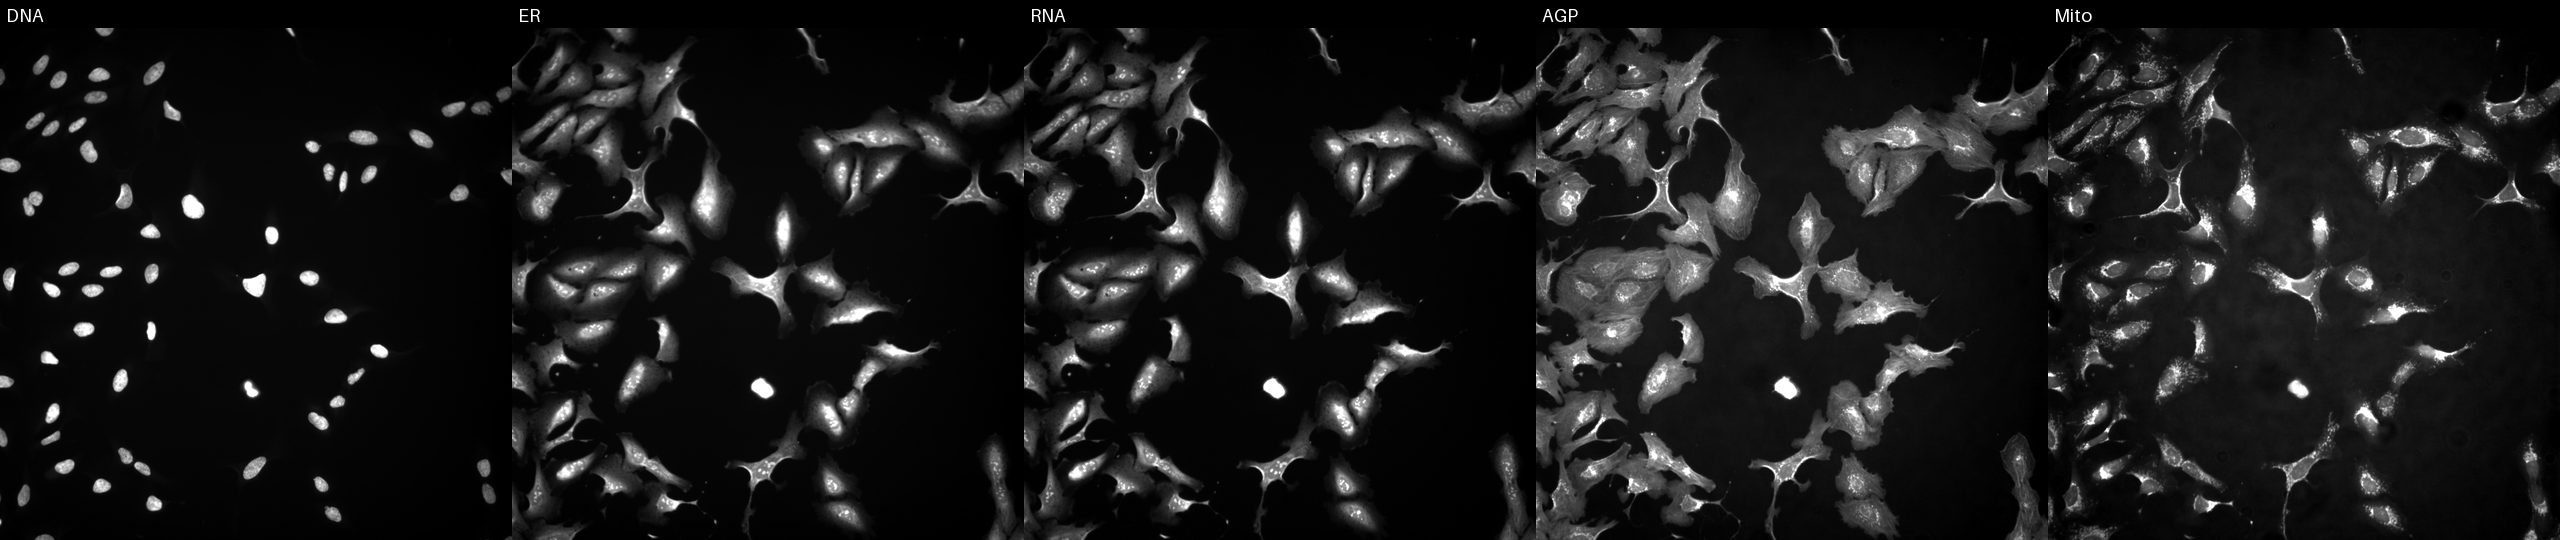
Panels show, left to right, Hoechst 33342, concanavalin A, SYTO 14, phalloidin and WGA, MitoTracker. U2OS osteosarcoma cells with EYA1 overexpressed (ORF). Cell Painting assay, JUMP-CP dataset.